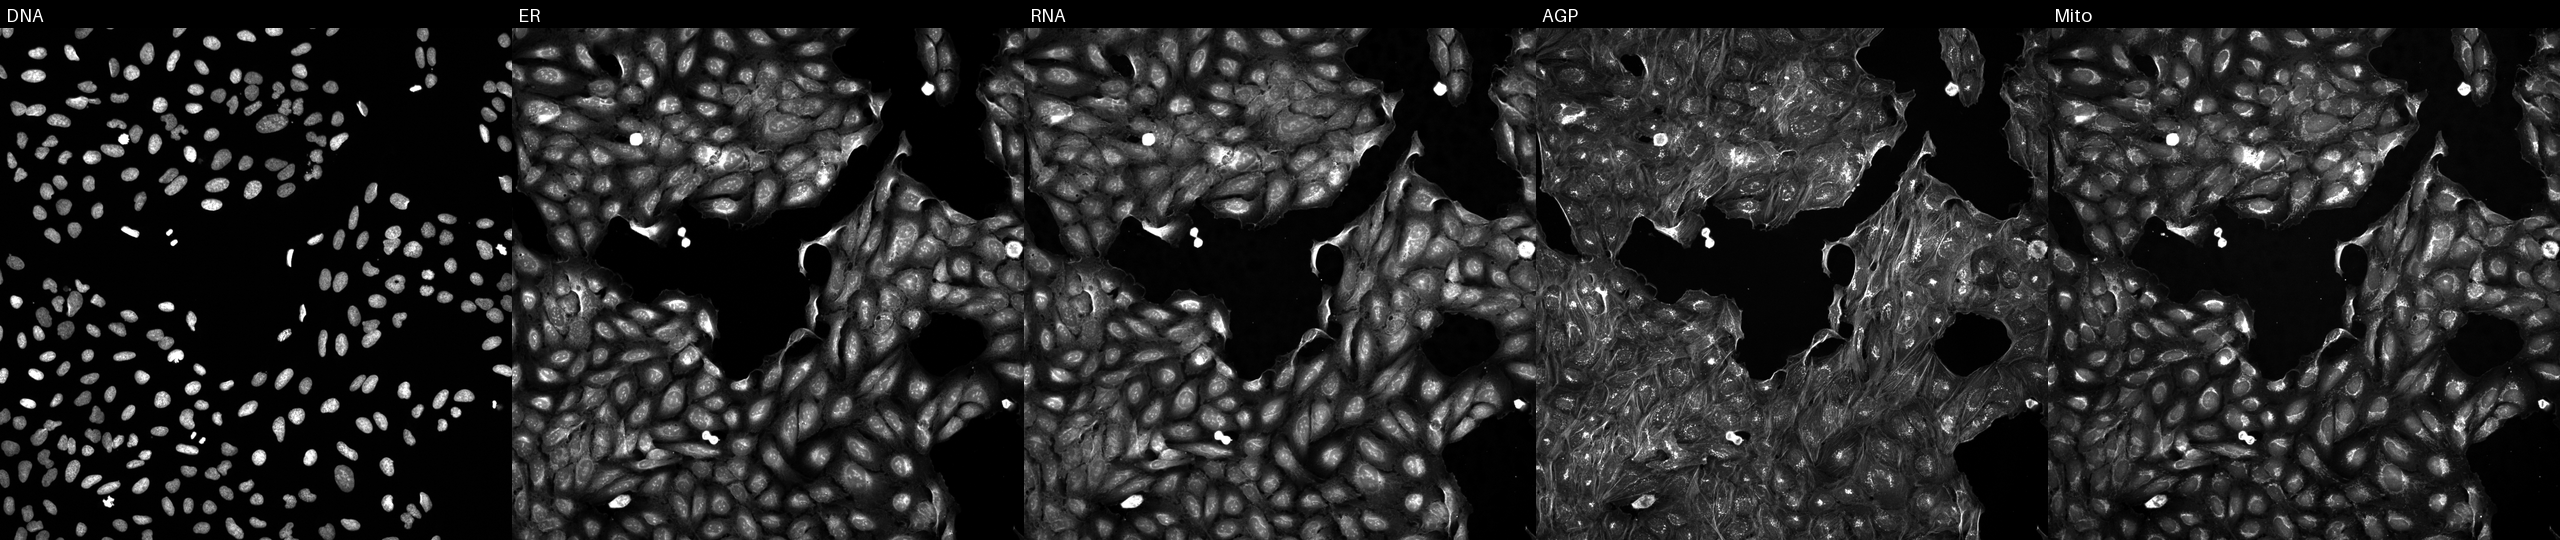
High-content fluorescence microscopy (Cell Painting). Cell line: U2OS. Perturbation: treated with a small-molecule compound (JUMP id JCP2022_001703). Channels (left→right): Hoechst 33342, concanavalin A, SYTO 14, phalloidin and WGA, MitoTracker.